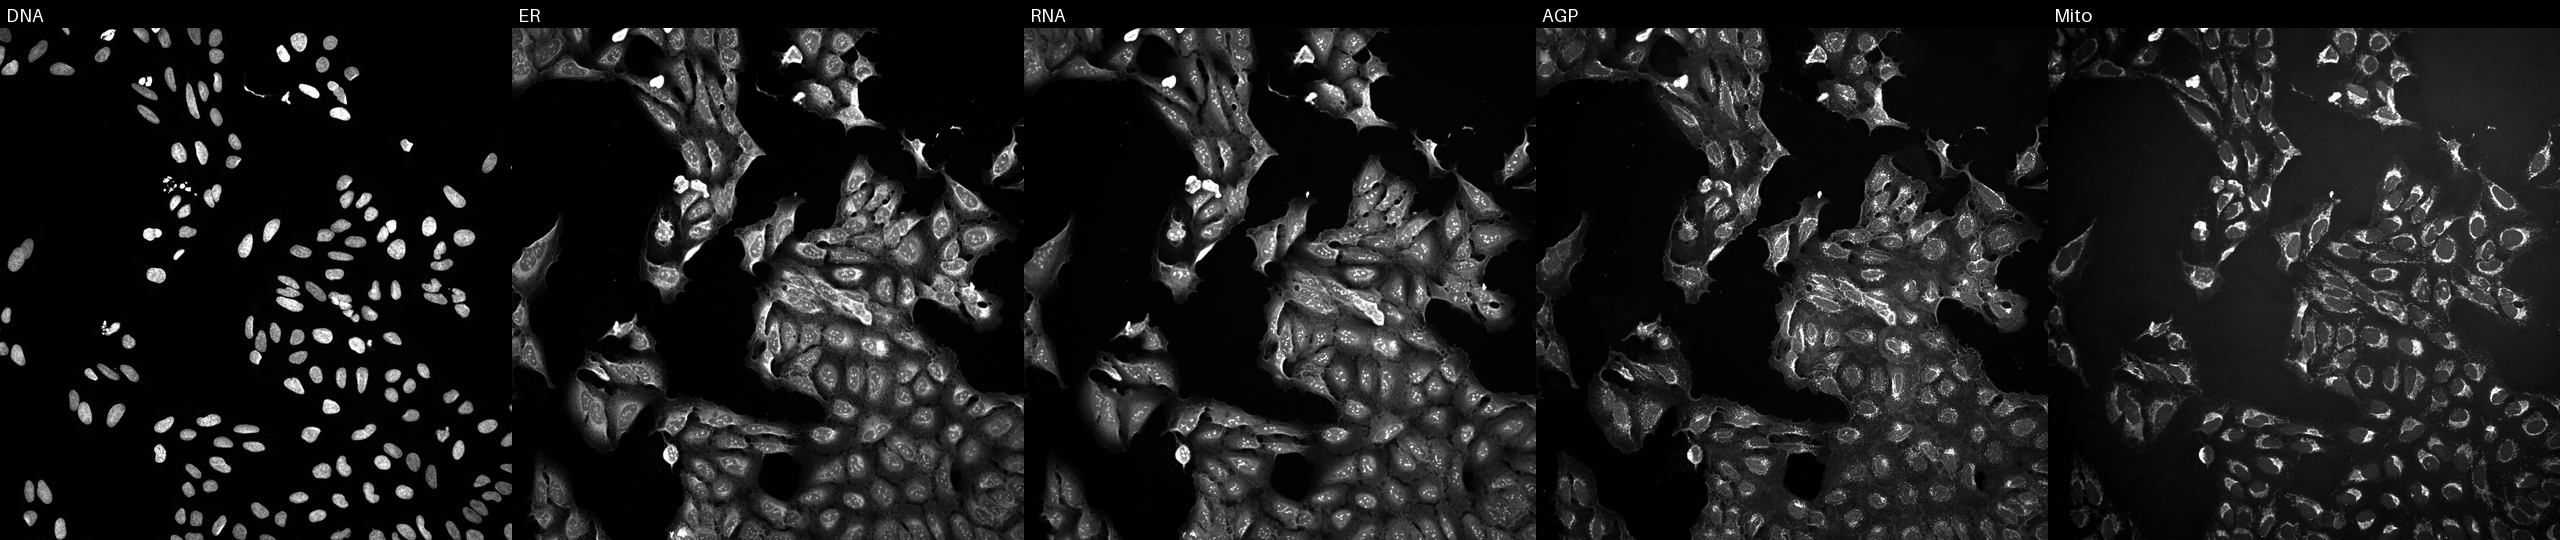
U2OS cells, Cell Painting assay, exposed to a small-molecule compound (InChIKey DHMTURDWPRKSOA-UHFFFAOYSA-N). Channels (left→right): DNA (nuclei); ER (endoplasmic reticulum); RNA (nucleoli and cytoplasmic RNA); AGP (actin cytoskeleton, Golgi, and plasma membrane); Mito (mitochondria). Each panel is percentile-stretched 16-bit fluorescence. Source 10, plate Dest210803-153958, well N08.